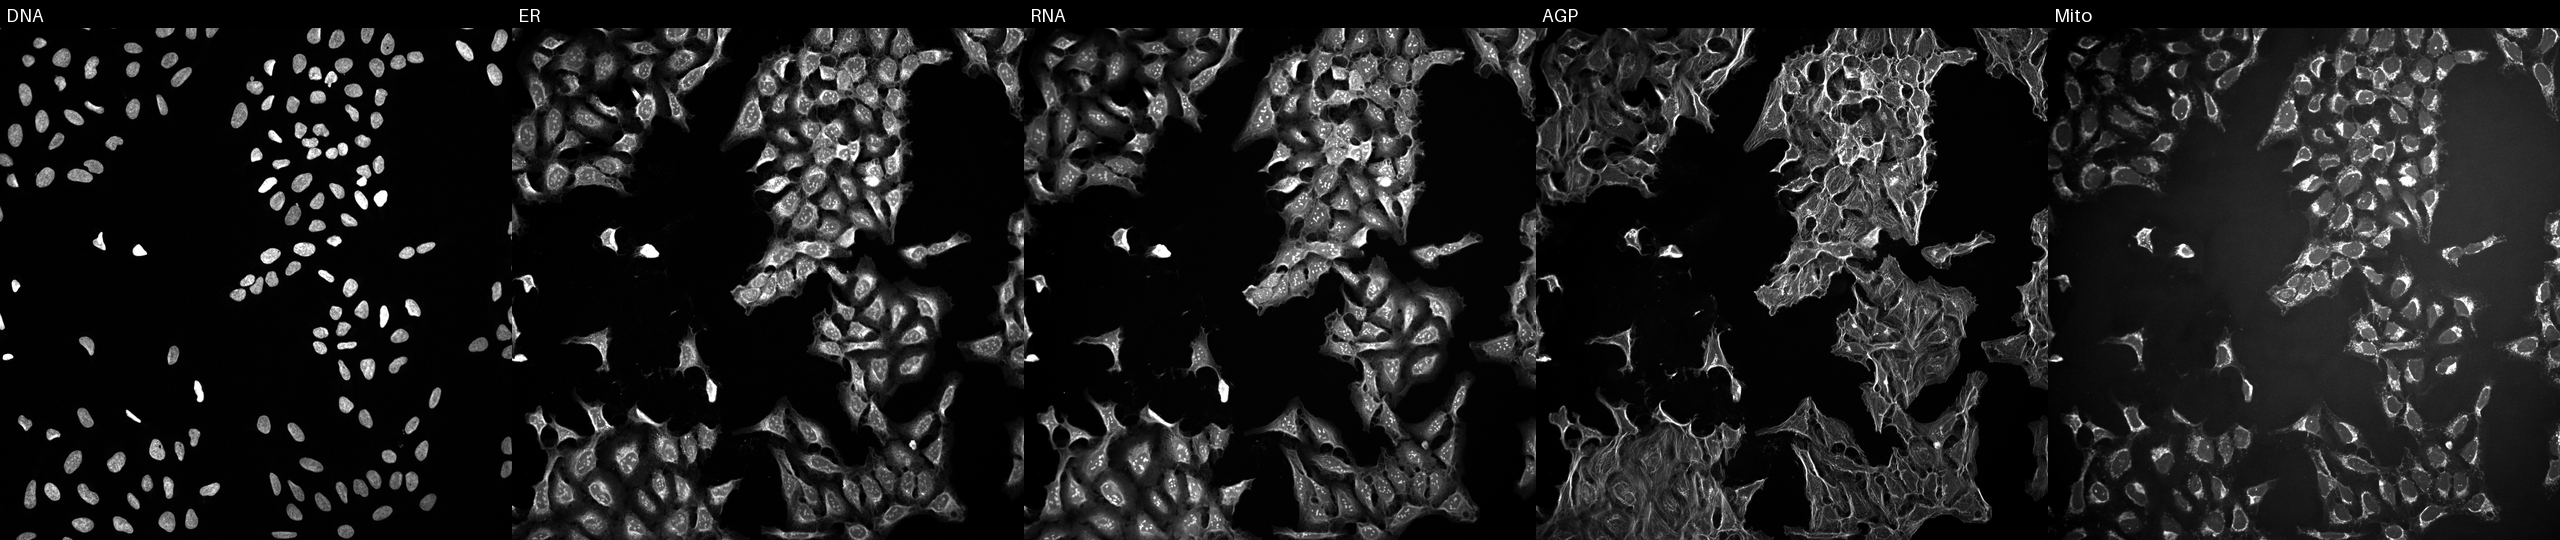
This image strip shows the five Cell Painting channels for a single field of U2OS cells treated with a small-molecule compound (InChIKey IIXWYSCJSQVBQM-UHFFFAOYSA-N) (JUMP id JCP2022_035351). From left to right: DNA (nuclei); ER (endoplasmic reticulum); RNA (nucleoli and cytoplasmic RNA); AGP (actin cytoskeleton, Golgi, and plasma membrane); Mito (mitochondria). Source 10, plate Dest210727-153003, well N15.